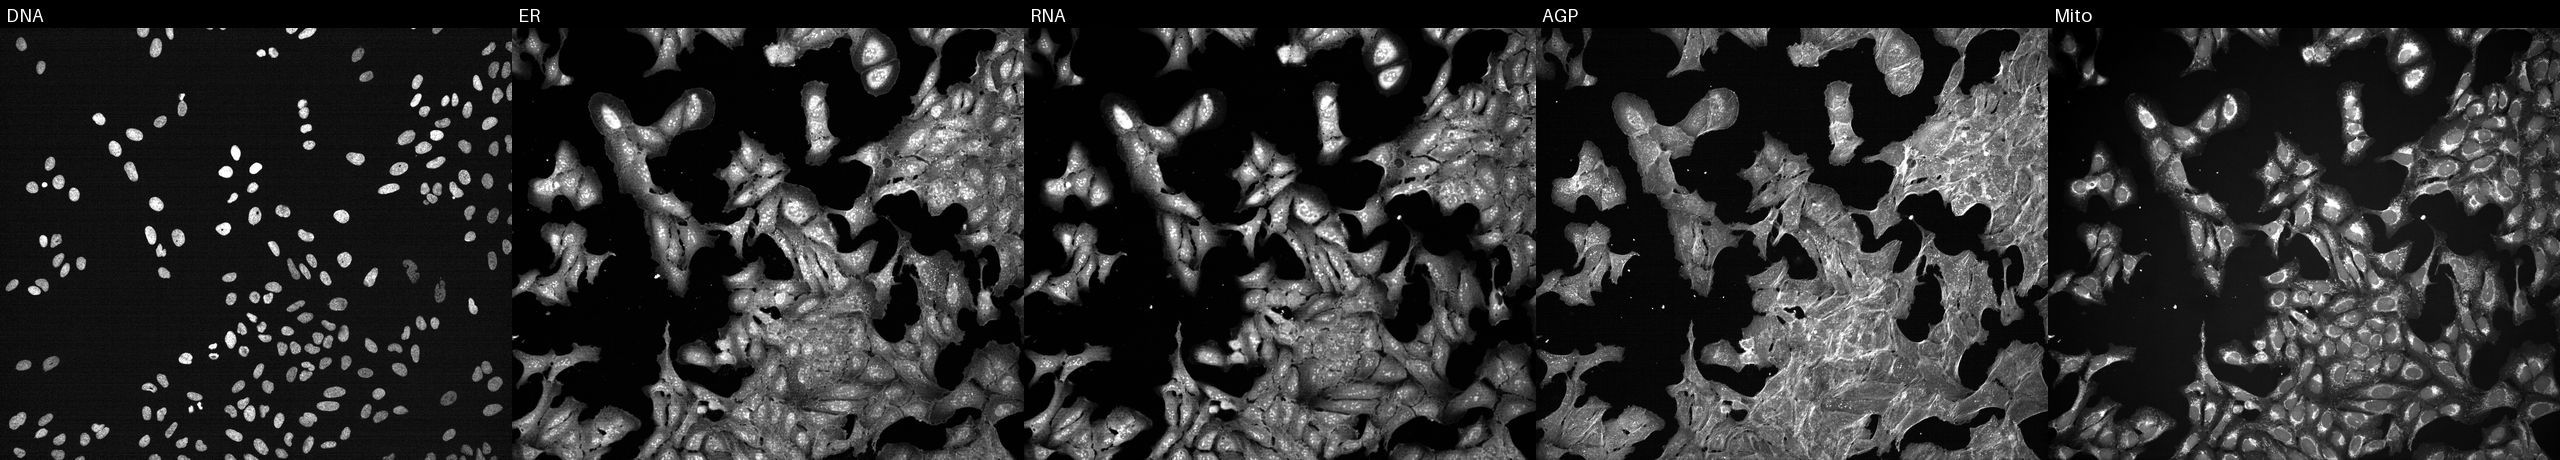
High-content fluorescence microscopy (Cell Painting). Cell line: U2OS. Perturbation: exposed to a small-molecule compound (InChIKey BDNFQGRSKSQXRI-UHFFFAOYSA-N) (JUMP id JCP2022_005628). Panels show, left to right, Hoechst 33342, concanavalin A, SYTO 14, phalloidin and WGA, MitoTracker.